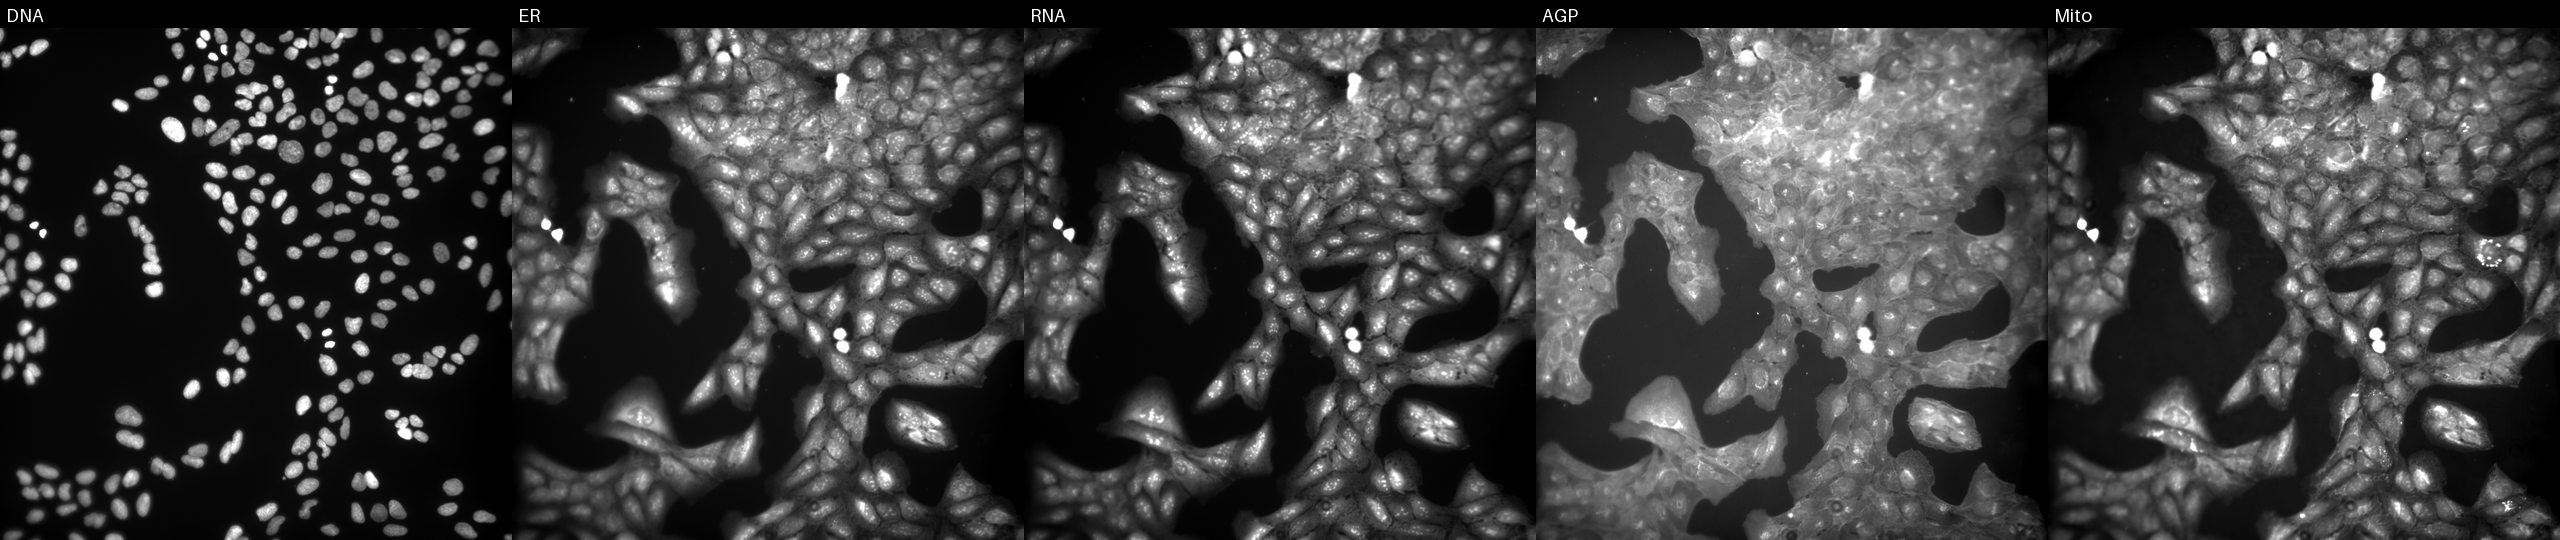
The five panels, left to right, show Hoechst 33342, concanavalin A, SYTO 14, phalloidin and WGA, MitoTracker. U2OS osteosarcoma cells treated with a small-molecule compound (JUMP id JCP2022_040734). Cell Painting assay, JUMP-CP dataset.